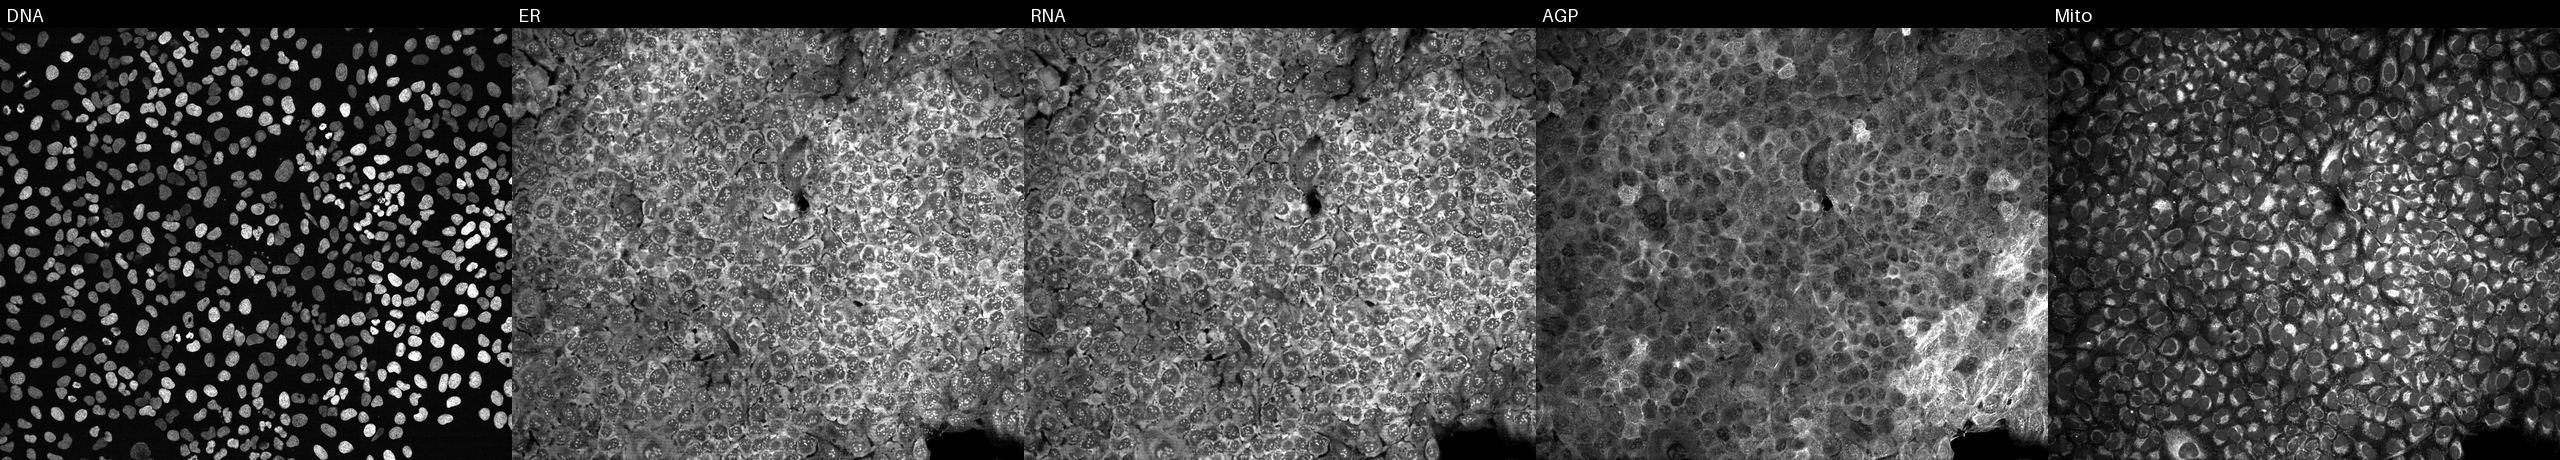
High-content fluorescence microscopy (Cell Painting). Cell line: U2OS. Perturbation: exposed to the positive-control compound quinidine (JUMP id JCP2022_050797). The five panels, left to right, show DNA, ER, RNA, AGP, and Mito.